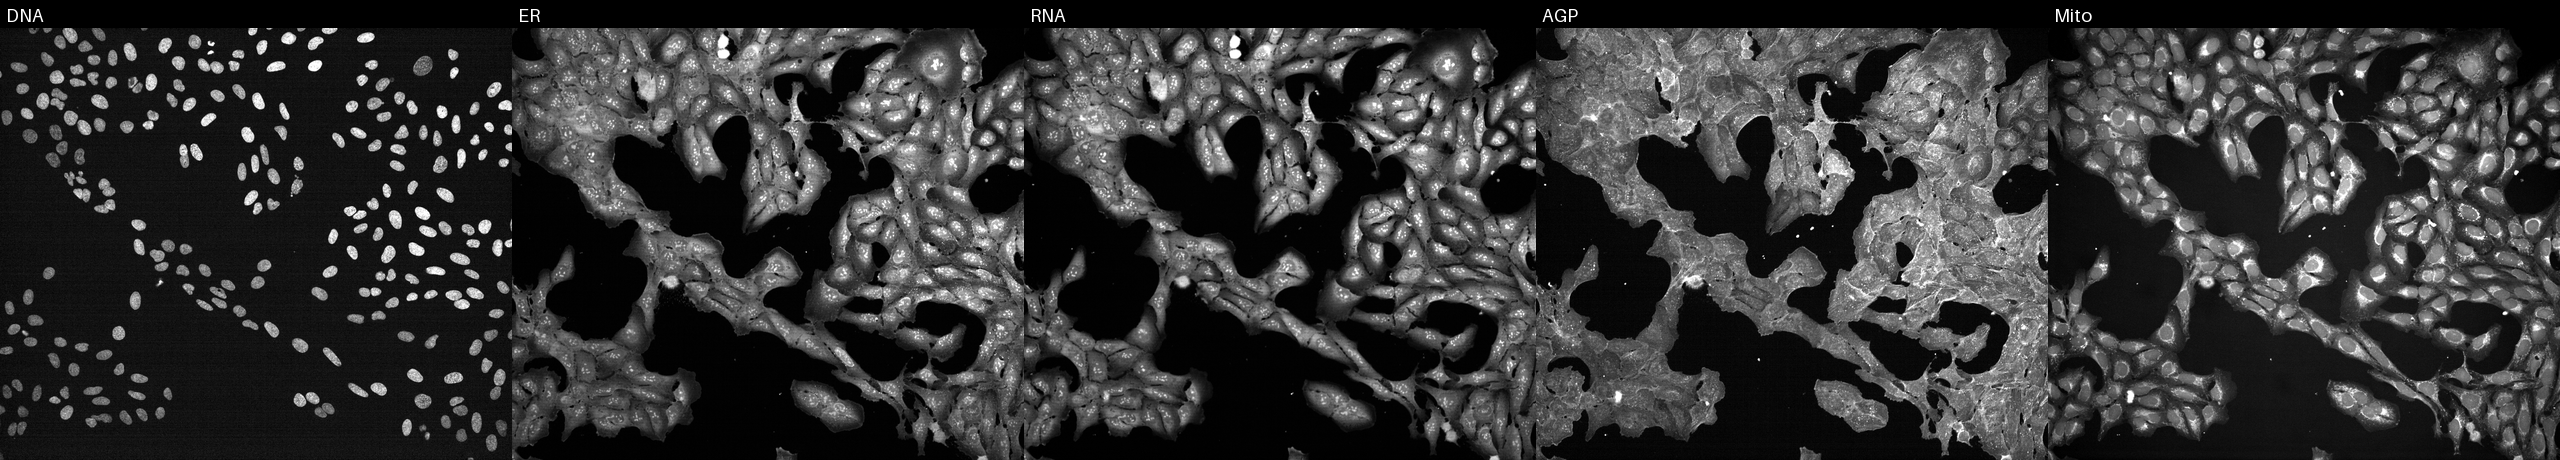
From left to right: Hoechst 33342, concanavalin A, SYTO 14, phalloidin and WGA, MitoTracker. U2OS osteosarcoma cells perturbed with a small-molecule compound (InChIKey AZYDQCGCBQYFSE-UHFFFAOYSA-N). Cell Painting assay, JUMP-CP dataset. Source 7, plate CP2-SC1-25, well A13.